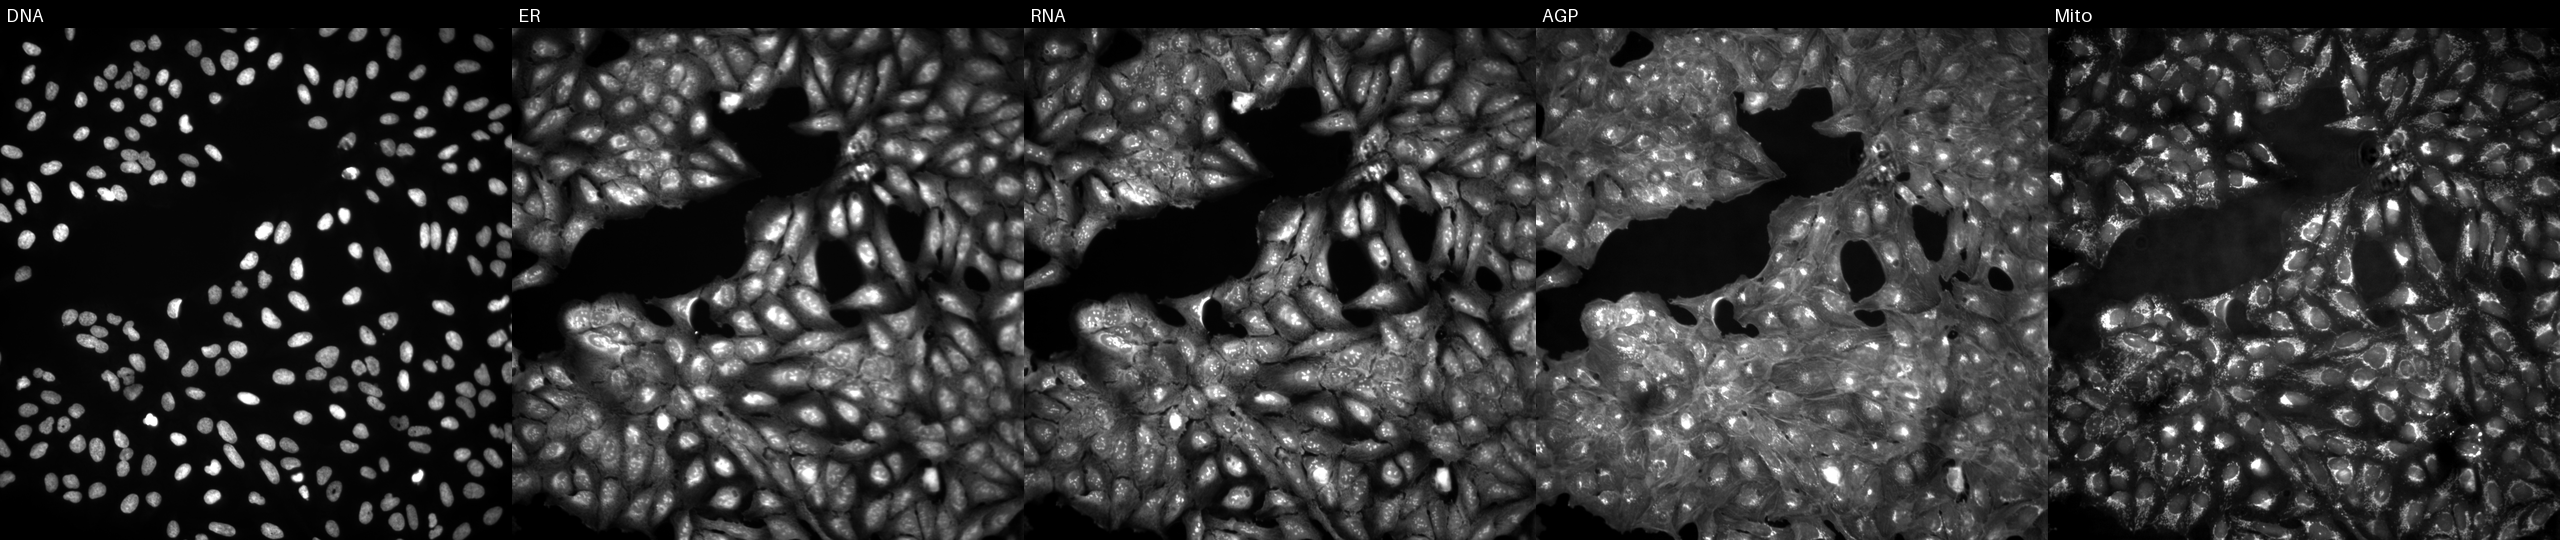
Five-channel Cell Painting image of U2OS cells in an empty control well (no perturbation). Channels (left→right): DNA (nuclei); ER (endoplasmic reticulum); RNA (nucleoli and cytoplasmic RNA); AGP (actin cytoskeleton, Golgi, and plasma membrane); Mito (mitochondria). Source 4, plate BR00123946, well B21.